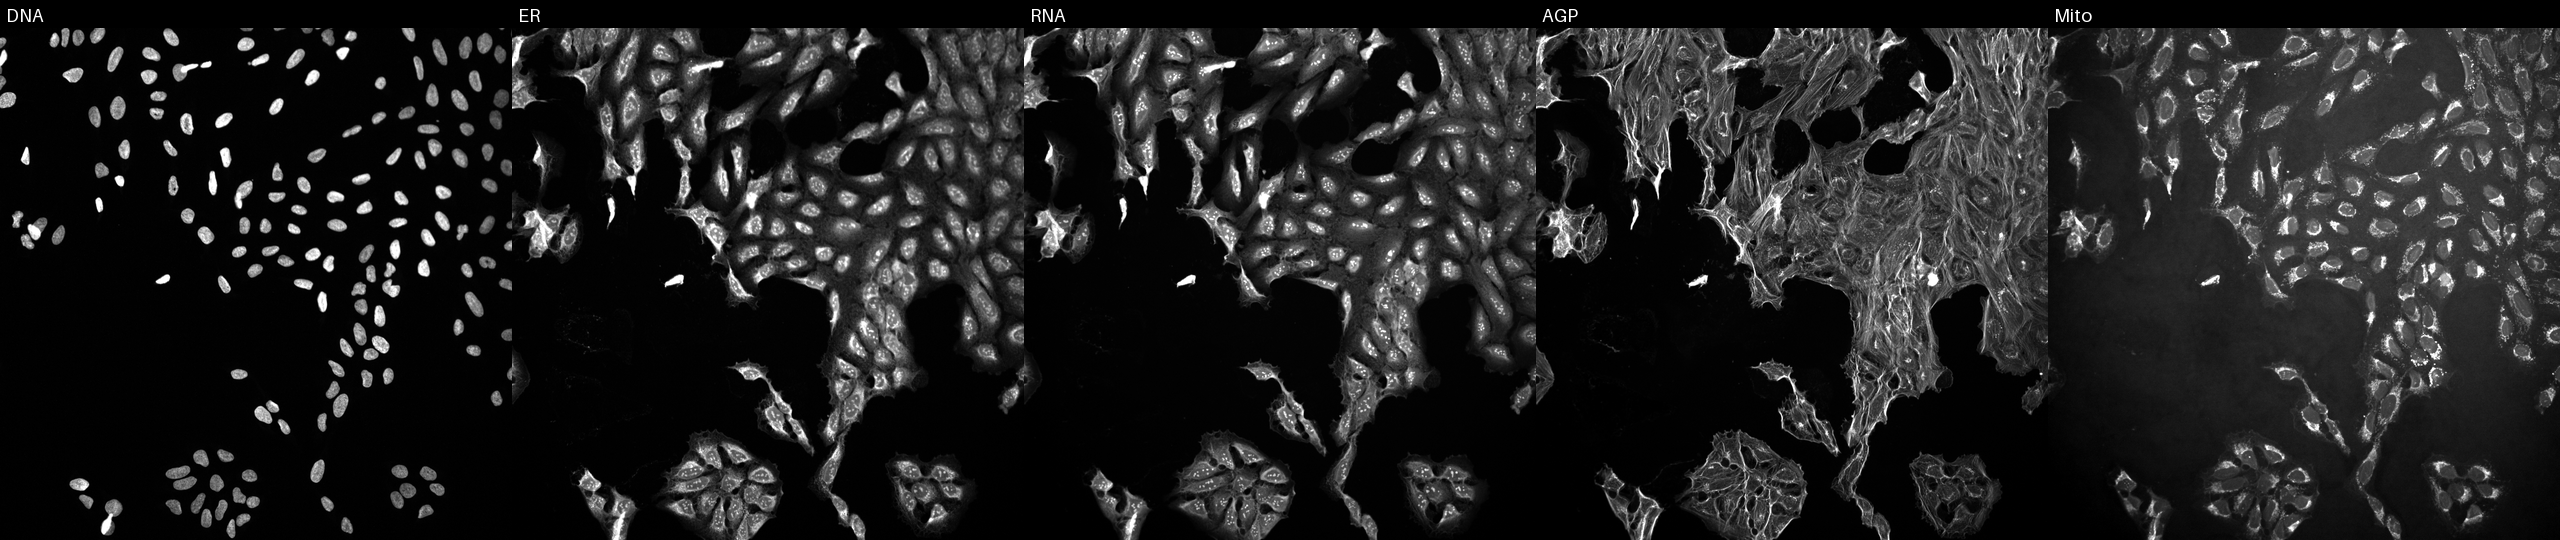
JUMP Cell Painting — TARGET2 plate. U2OS cells treated with a small-molecule compound (InChIKey QUIIIYITNGOFEI-UHFFFAOYSA-N) [SMILES: Cc1ccc(-n2sc(=O)n(Cc3ccc(F)cc3)c2=O)cc1] (JUMP id JCP2022_075930). From left to right: Hoechst 33342, concanavalin A, SYTO 14, phalloidin and WGA, MitoTracker.